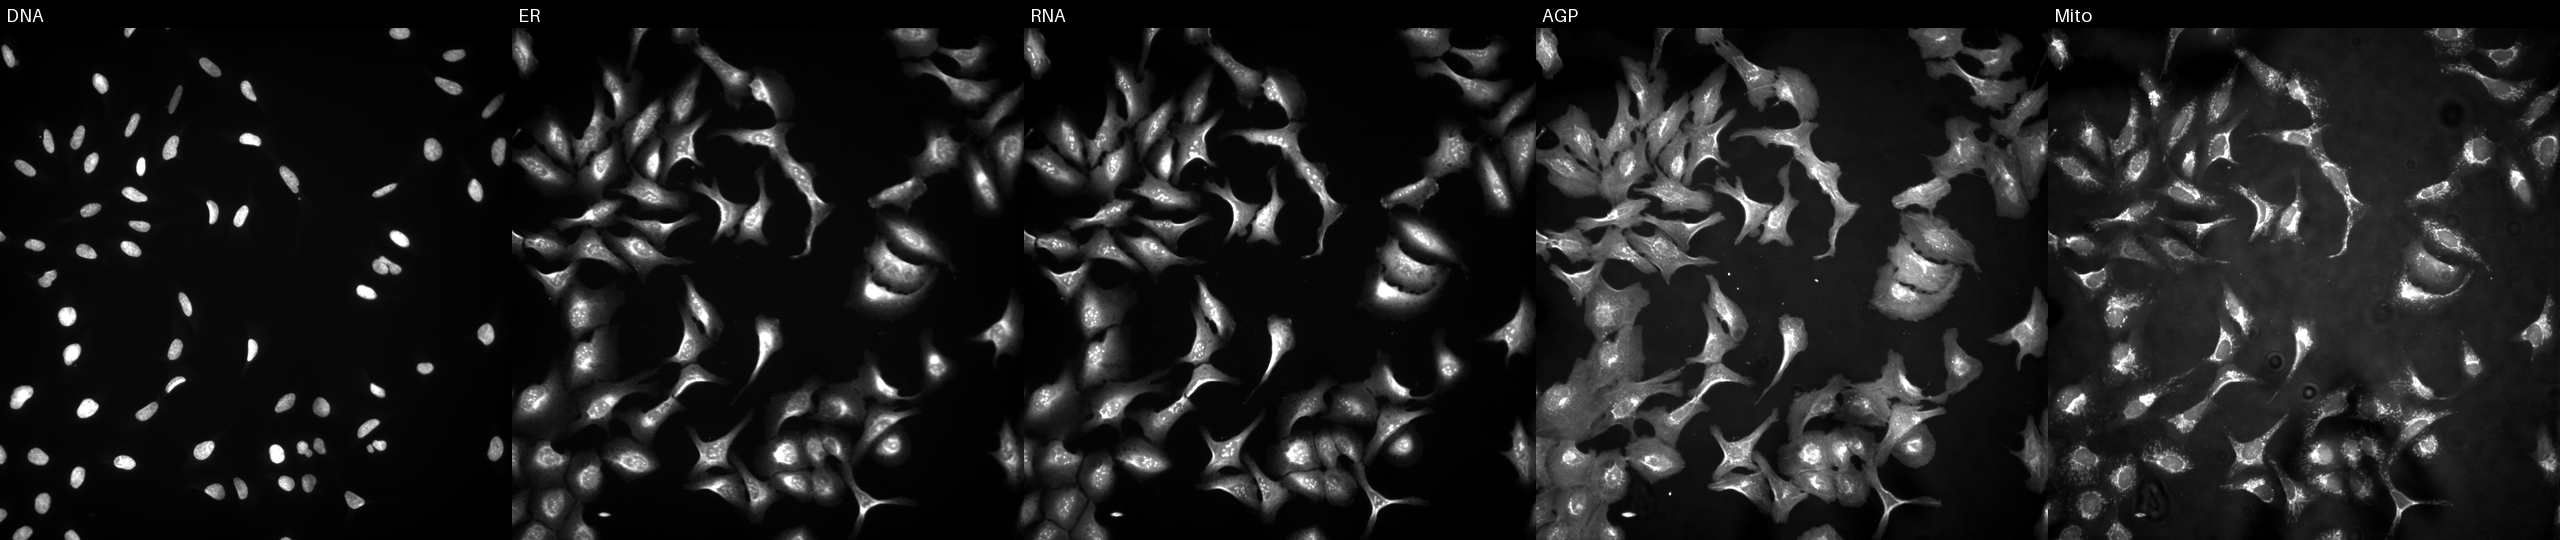
High-content fluorescence microscopy (Cell Painting). Cell line: U2OS. Perturbation: in an empty control well (no perturbation) (JUMP id JCP2022_999999). Channels (left→right): DNA, ER, RNA, AGP, and Mito. Source 4, plate BR00121543, well P22.